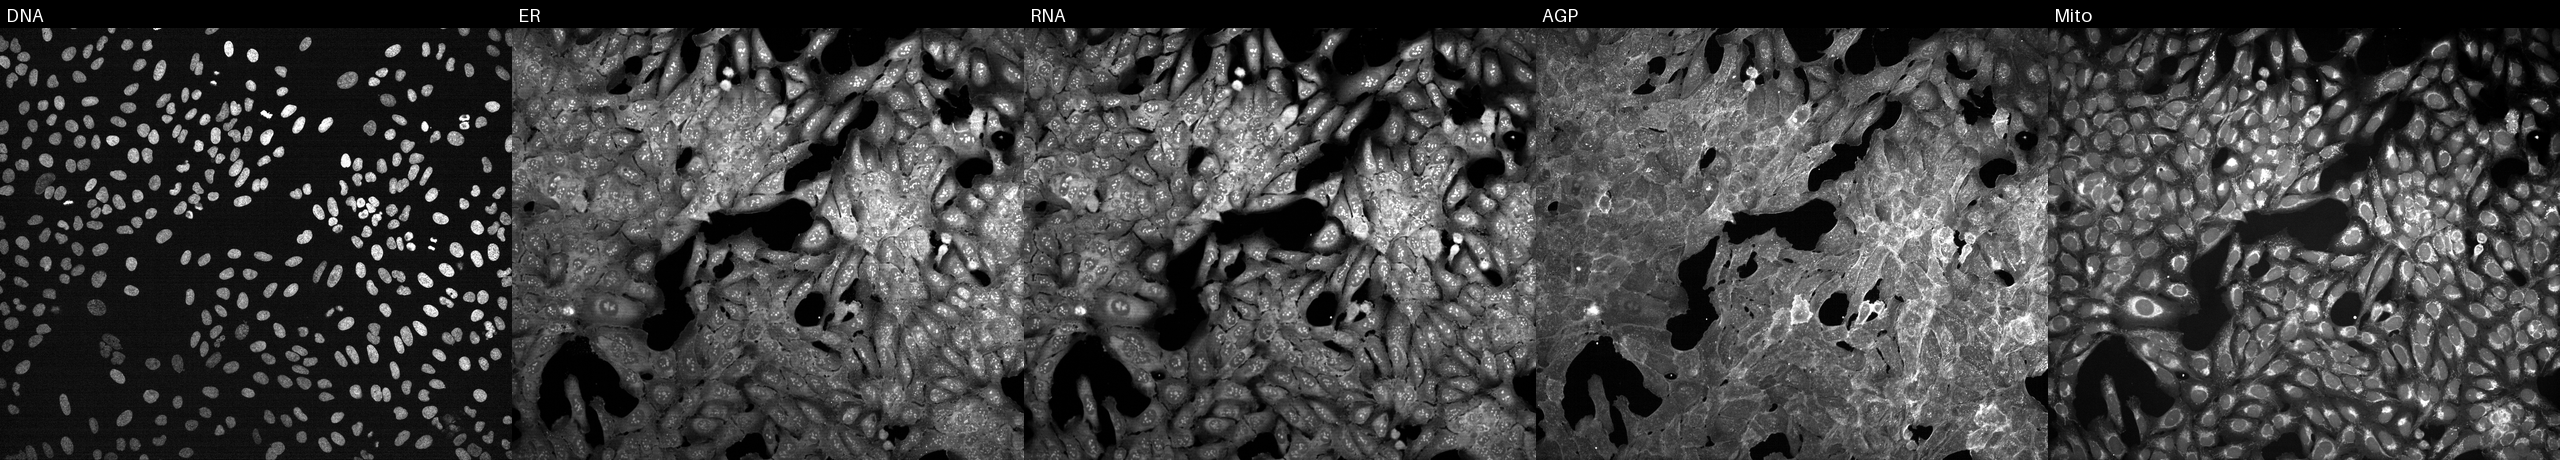
High-content fluorescence microscopy (Cell Painting). Cell line: U2OS. Perturbation: treated with DMSO vehicle only (negative control). From left to right: DNA, ER, RNA, AGP, and Mito.